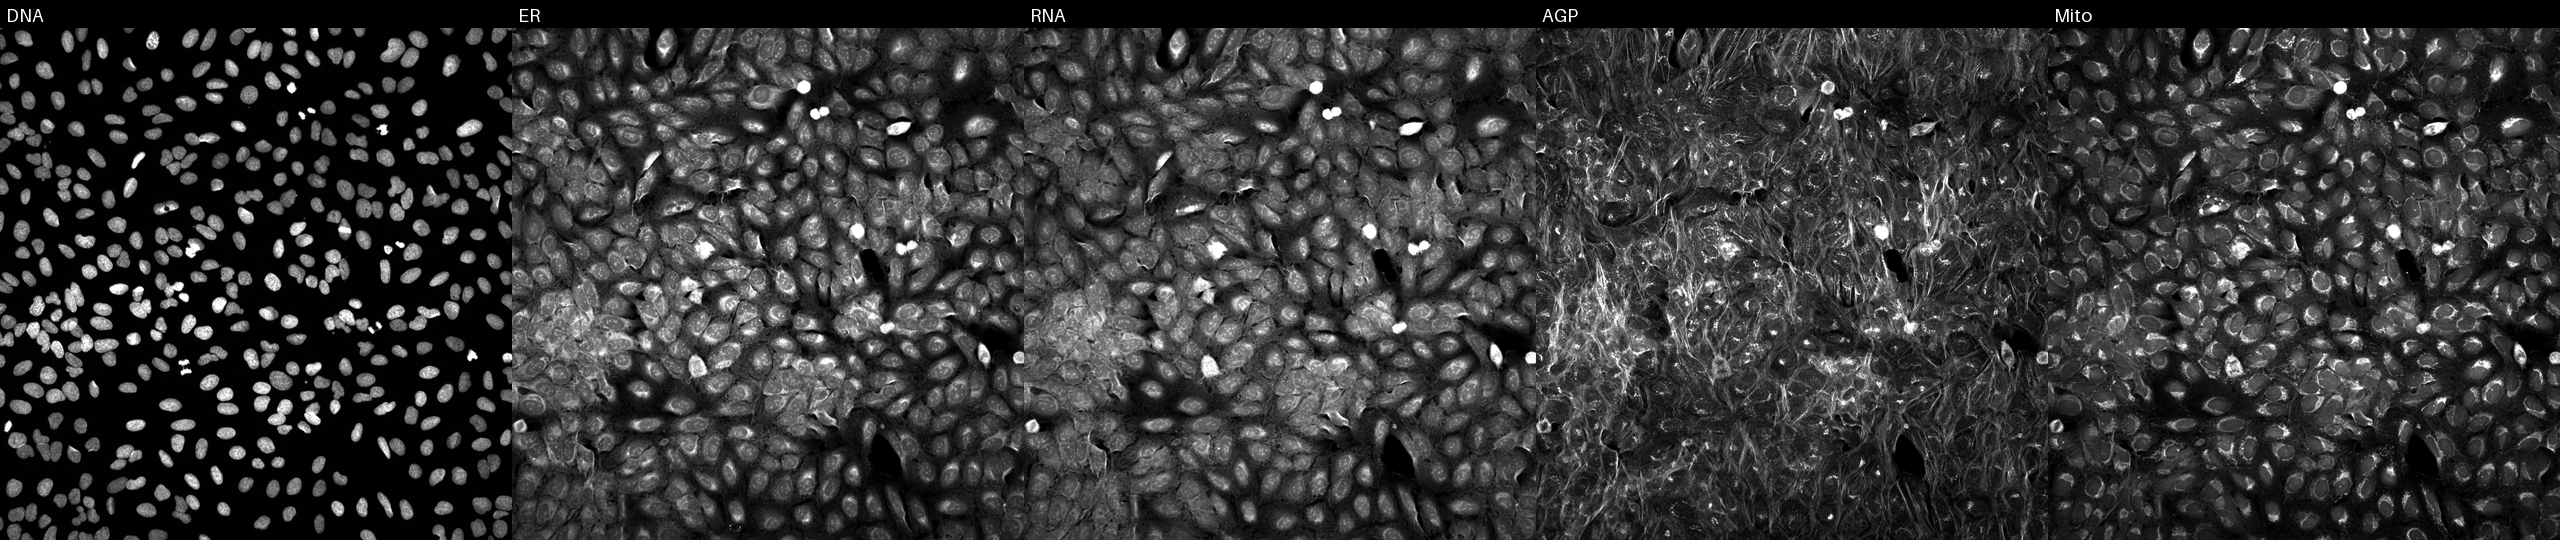
This image strip shows the five Cell Painting channels for a single field of U2OS cells exposed to DMSO alone as a negative control (JUMP id JCP2022_033924). Channels (left→right): Hoechst 33342, concanavalin A, SYTO 14, phalloidin and WGA, MitoTracker. Source 5, plate ACPJUM012, well P11.